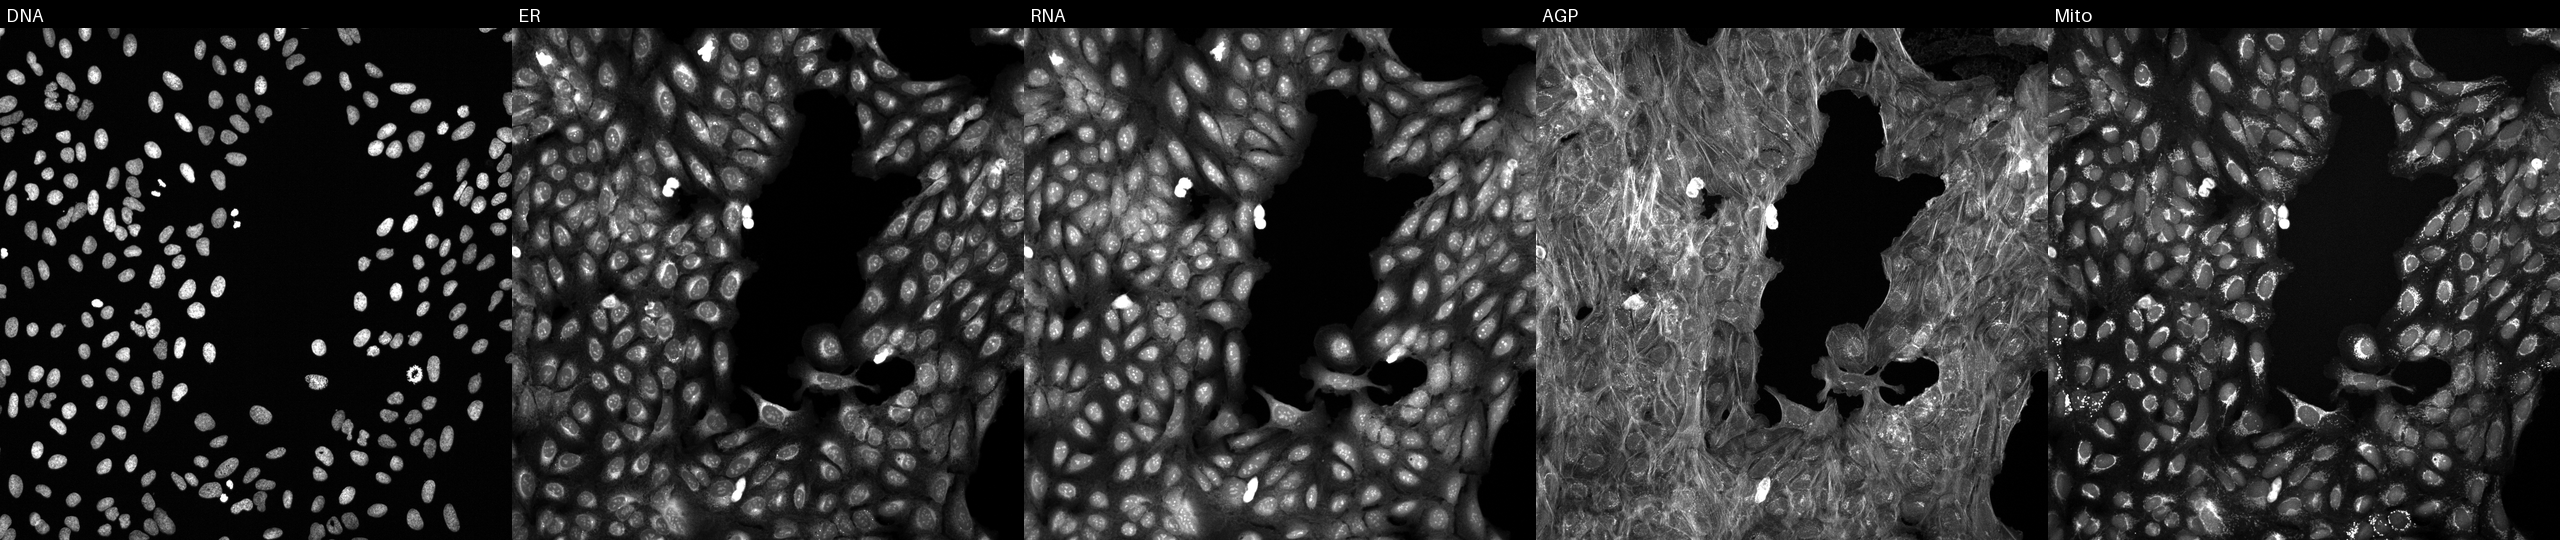
This image strip shows the five Cell Painting channels for a single field of U2OS cells treated with DMSO vehicle only (negative control). From left to right: DNA, ER, RNA, AGP, and Mito.